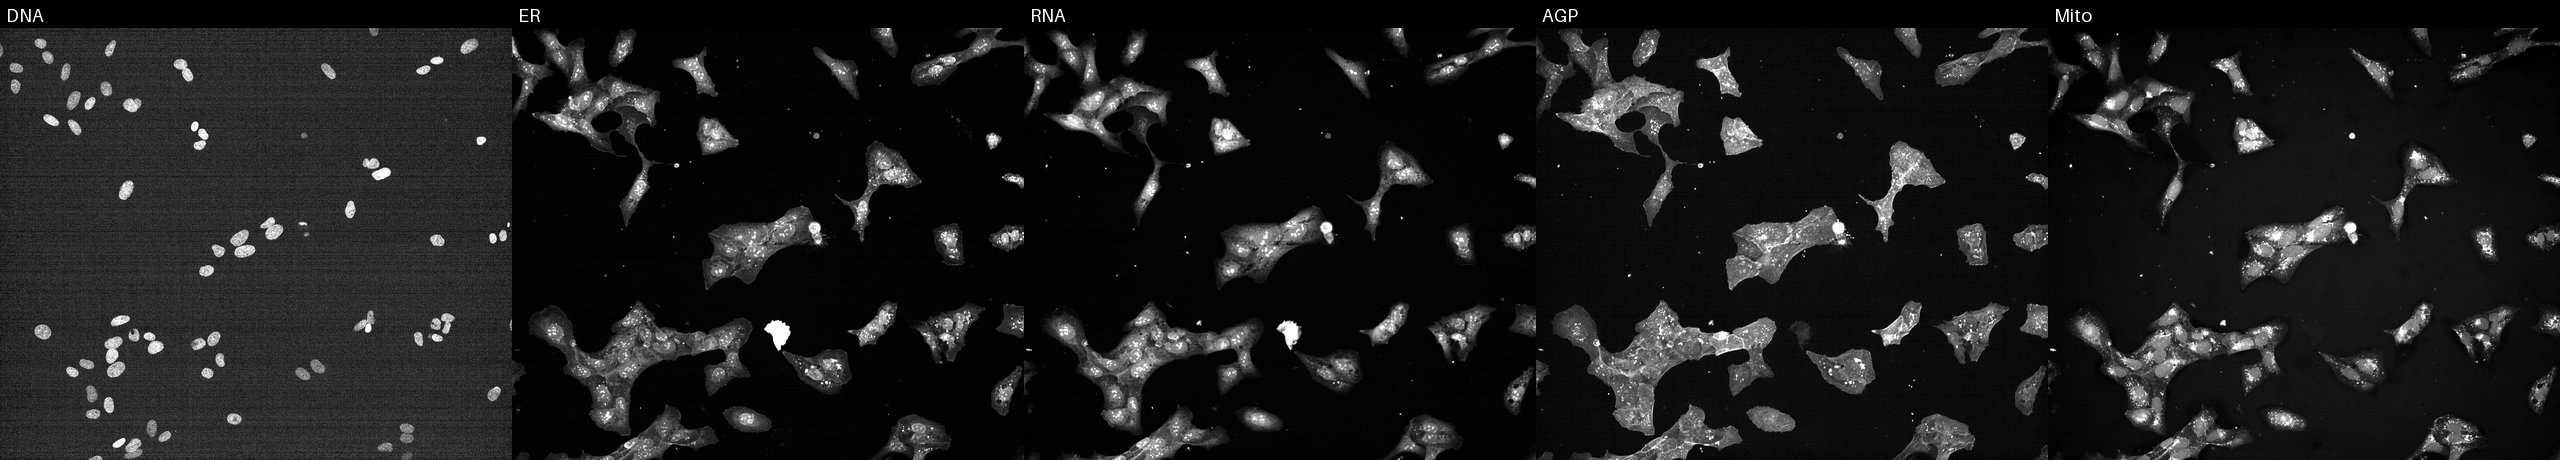
U2OS cells, Cell Painting assay, exposed to a small-molecule compound (InChIKey QNRODODTMXCRKU-UHFFFAOYSA-N) [SMILES: c1ccc(-c2ccc(CN=c3[nH]c(-c4ccccn4)nnc3-c3ccccc3)cc2)cc1]. From left to right: Hoechst 33342, concanavalin A, SYTO 14, phalloidin and WGA, MitoTracker. Each panel is percentile-stretched 16-bit fluorescence. Source 7, plate CP1-SC1-25, well O13.